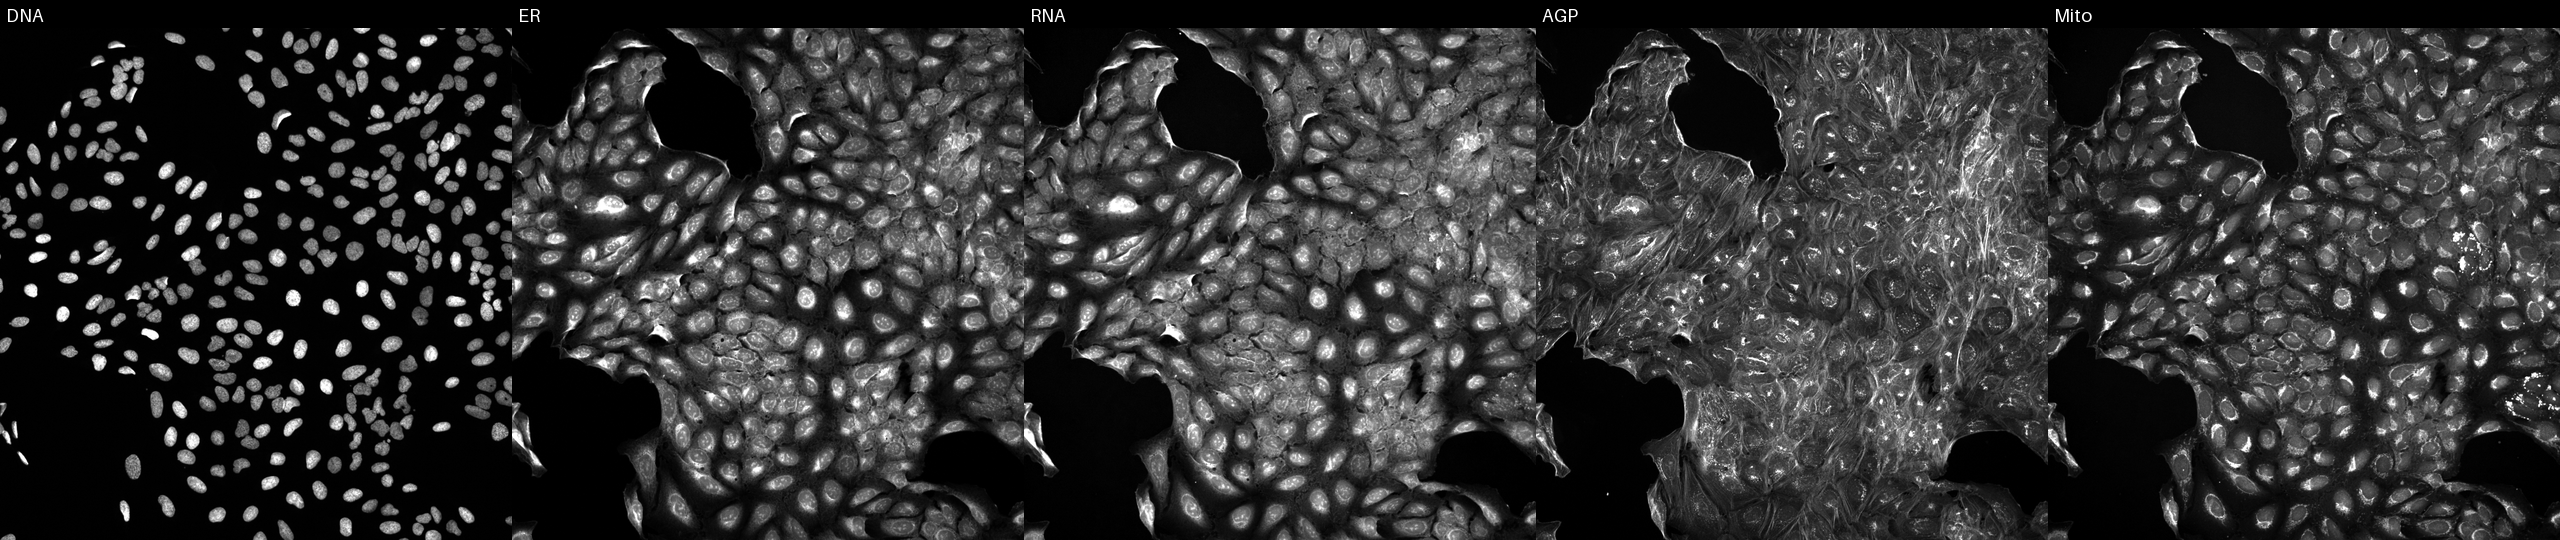
Five-channel Cell Painting image of U2OS cells treated with DMSO vehicle only (negative control) (JUMP id JCP2022_033924). Panels show, left to right, DNA, ER, RNA, AGP, and Mito. Source 5, plate ACPJUM051, well I09.